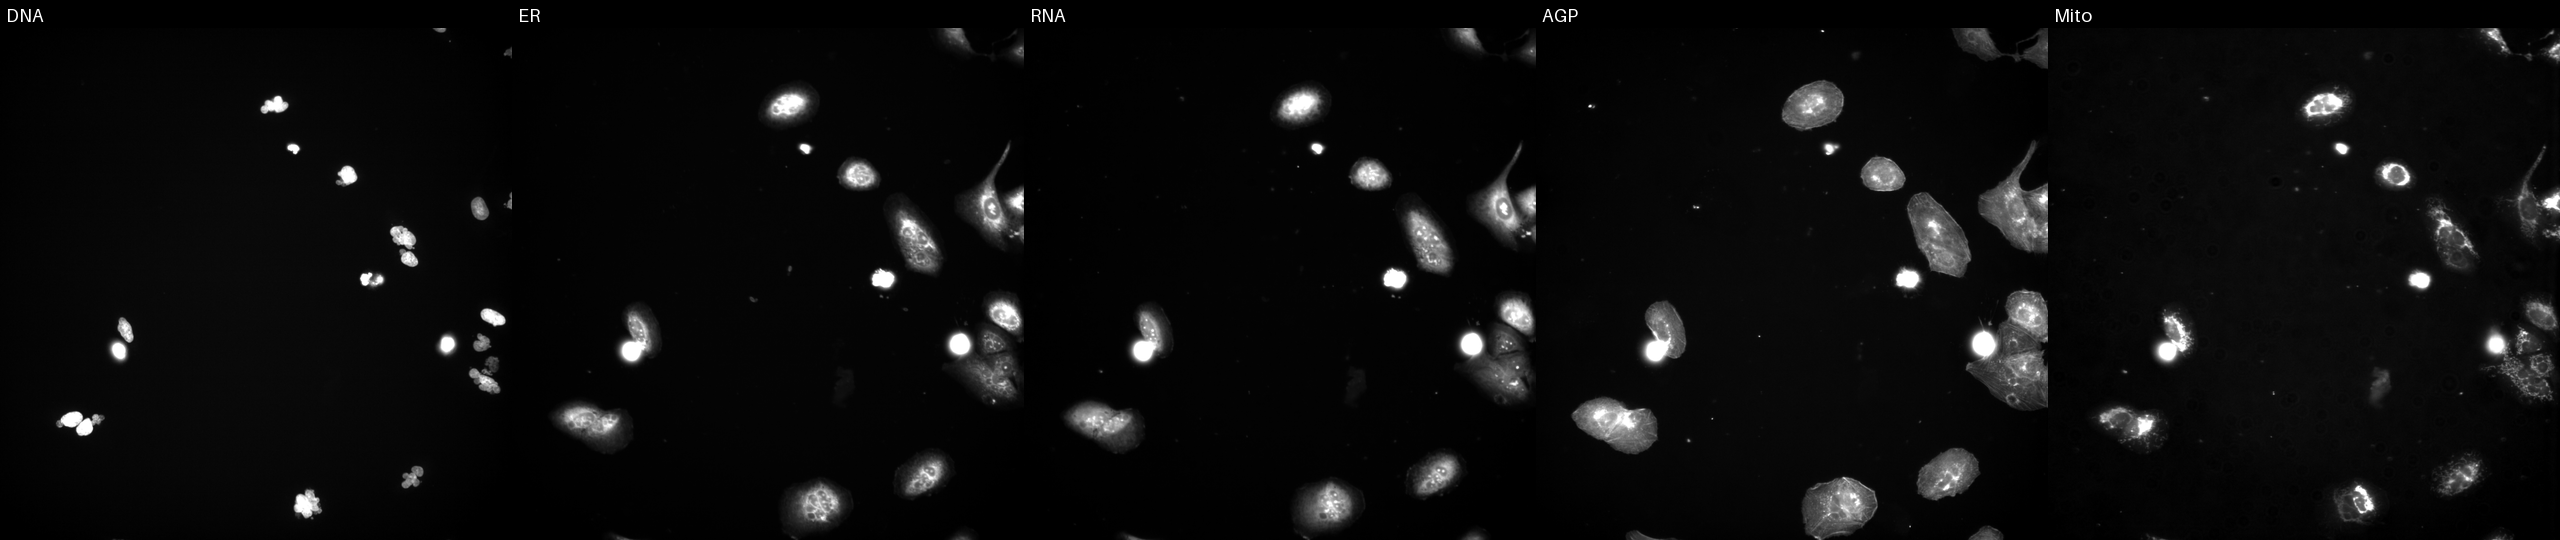
Five-channel Cell Painting image of U2OS cells treated with a small-molecule compound (InChIKey SUDKQTIBZRDRPS-UHFFFAOYSA-N) (JUMP id JCP2022_085656). Channels (left→right): DNA (nuclei); ER (endoplasmic reticulum); RNA (nucleoli and cytoplasmic RNA); AGP (actin cytoskeleton, Golgi, and plasma membrane); Mito (mitochondria).